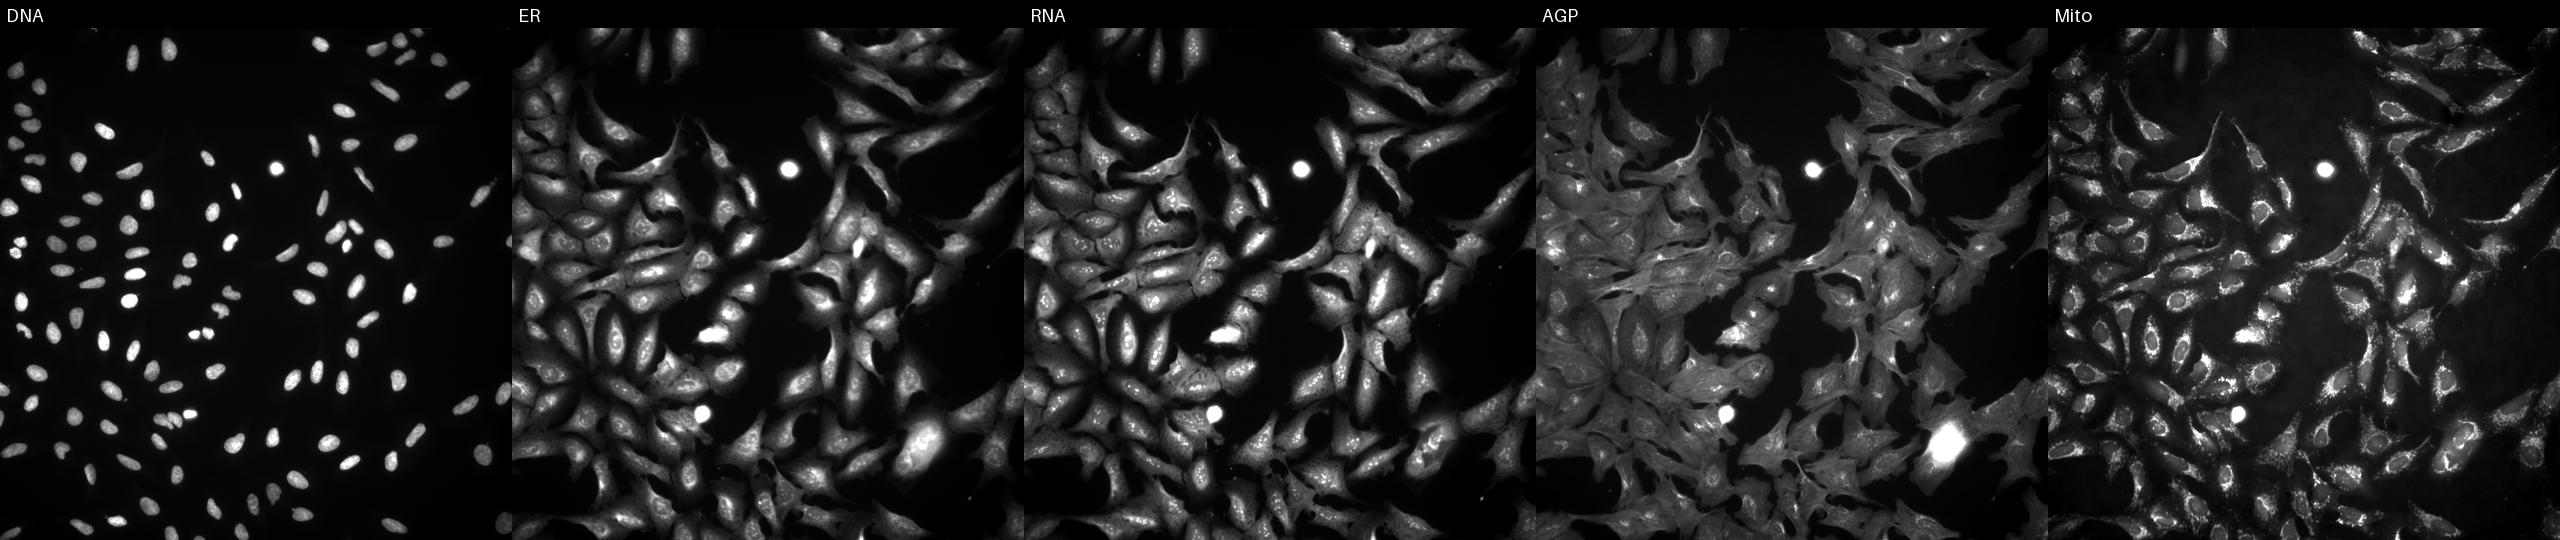
The five panels, left to right, show Hoechst 33342, concanavalin A, SYTO 14, phalloidin and WGA, MitoTracker. U2OS osteosarcoma cells transduced with an ORF construct for MMAB (JUMP id JCP2022_909310). Cell Painting assay, JUMP-CP dataset.